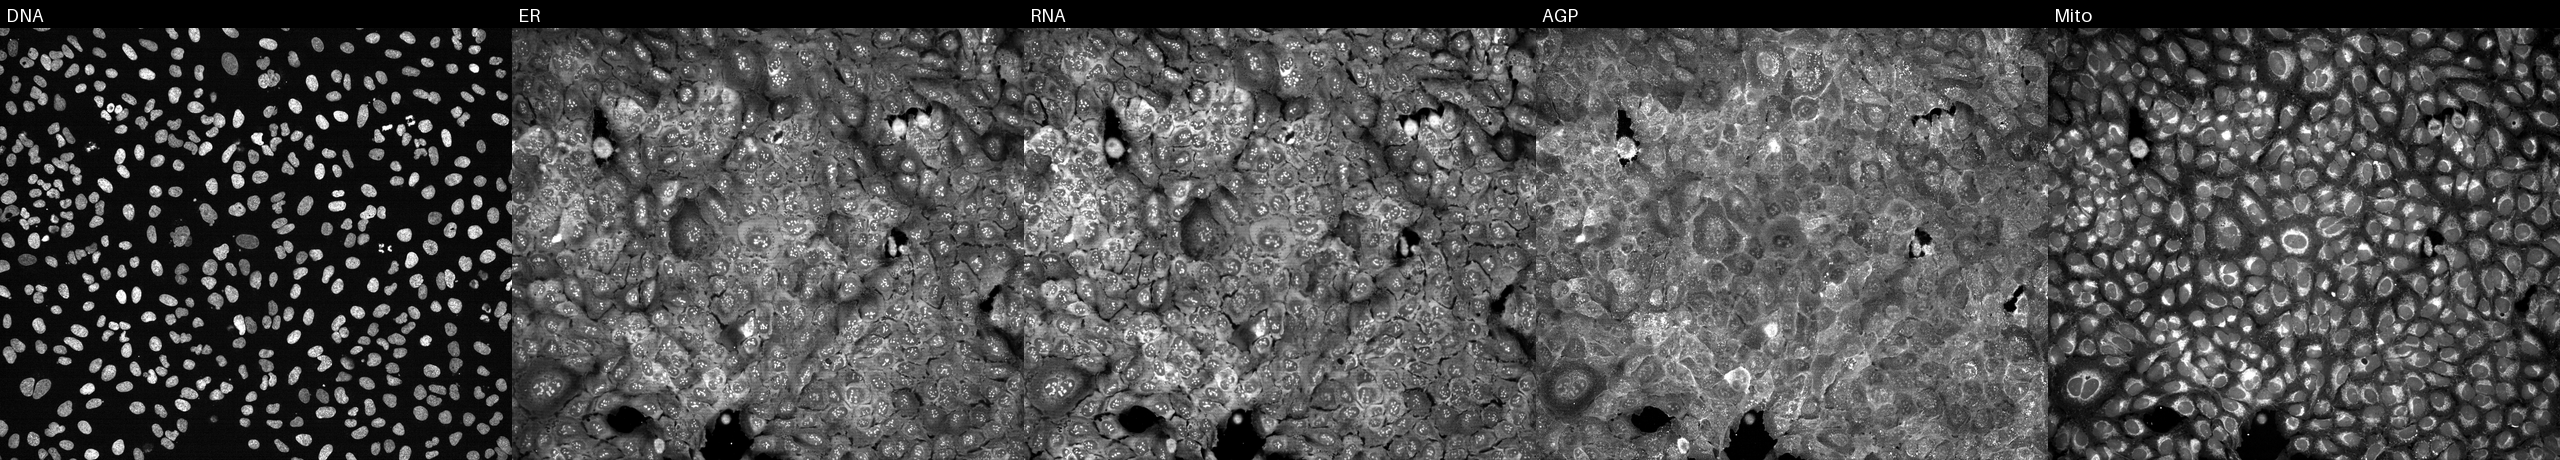
Five-channel Cell Painting image of U2OS cells CRISPR-edited to disrupt ESM1 (JUMP id JCP2022_802181). Panels show, left to right, Hoechst 33342, concanavalin A, SYTO 14, phalloidin and WGA, MitoTracker. Source 13, plate CP-CC9-R5-01, well I12.